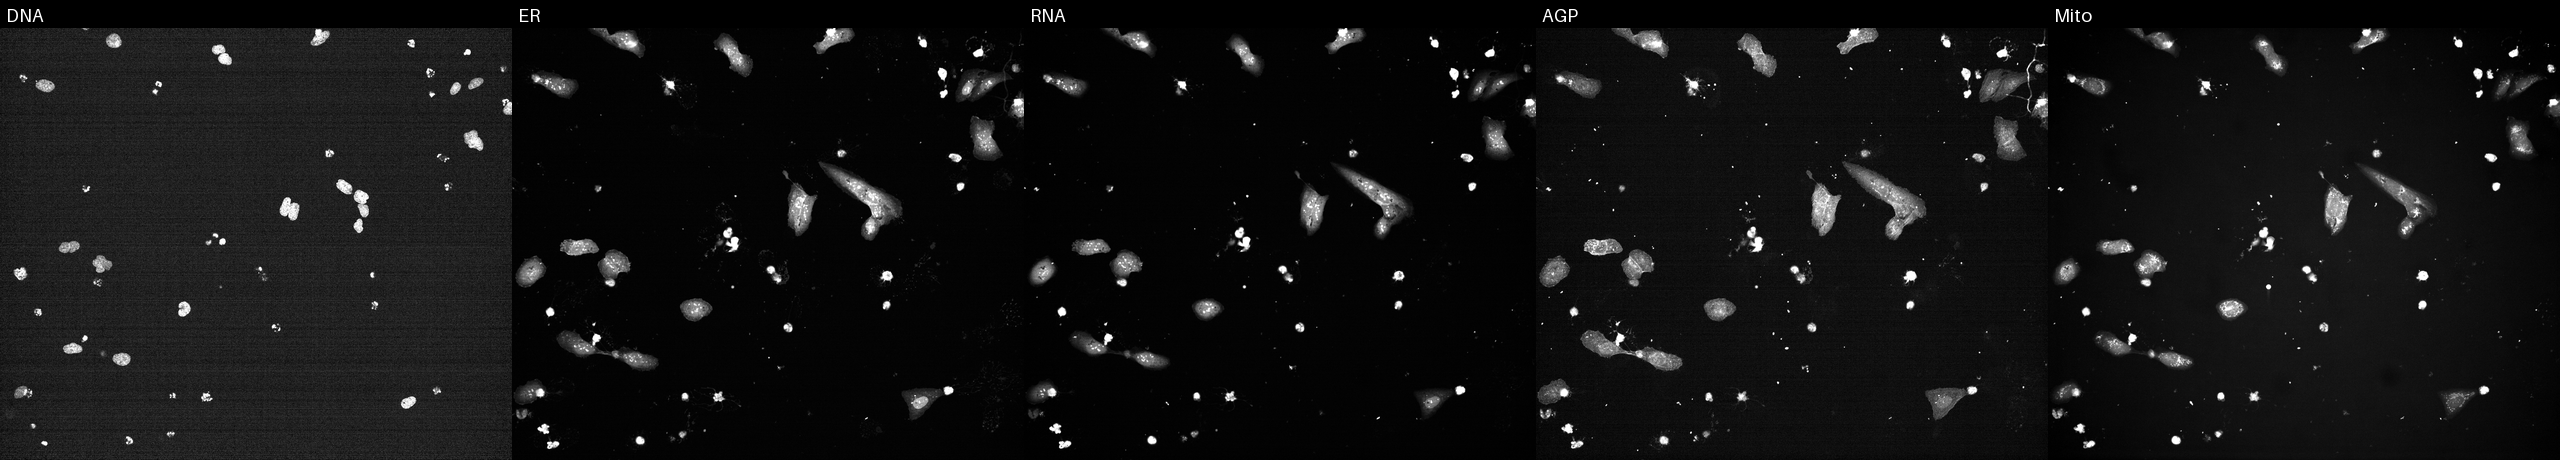
The five panels, left to right, show Hoechst 33342, concanavalin A, SYTO 14, phalloidin and WGA, MitoTracker. U2OS osteosarcoma cells exposed to a small-molecule compound (InChIKey HYFHYPWGAURHIV-UHFFFAOYSA-N). Cell Painting assay, JUMP-CP dataset.